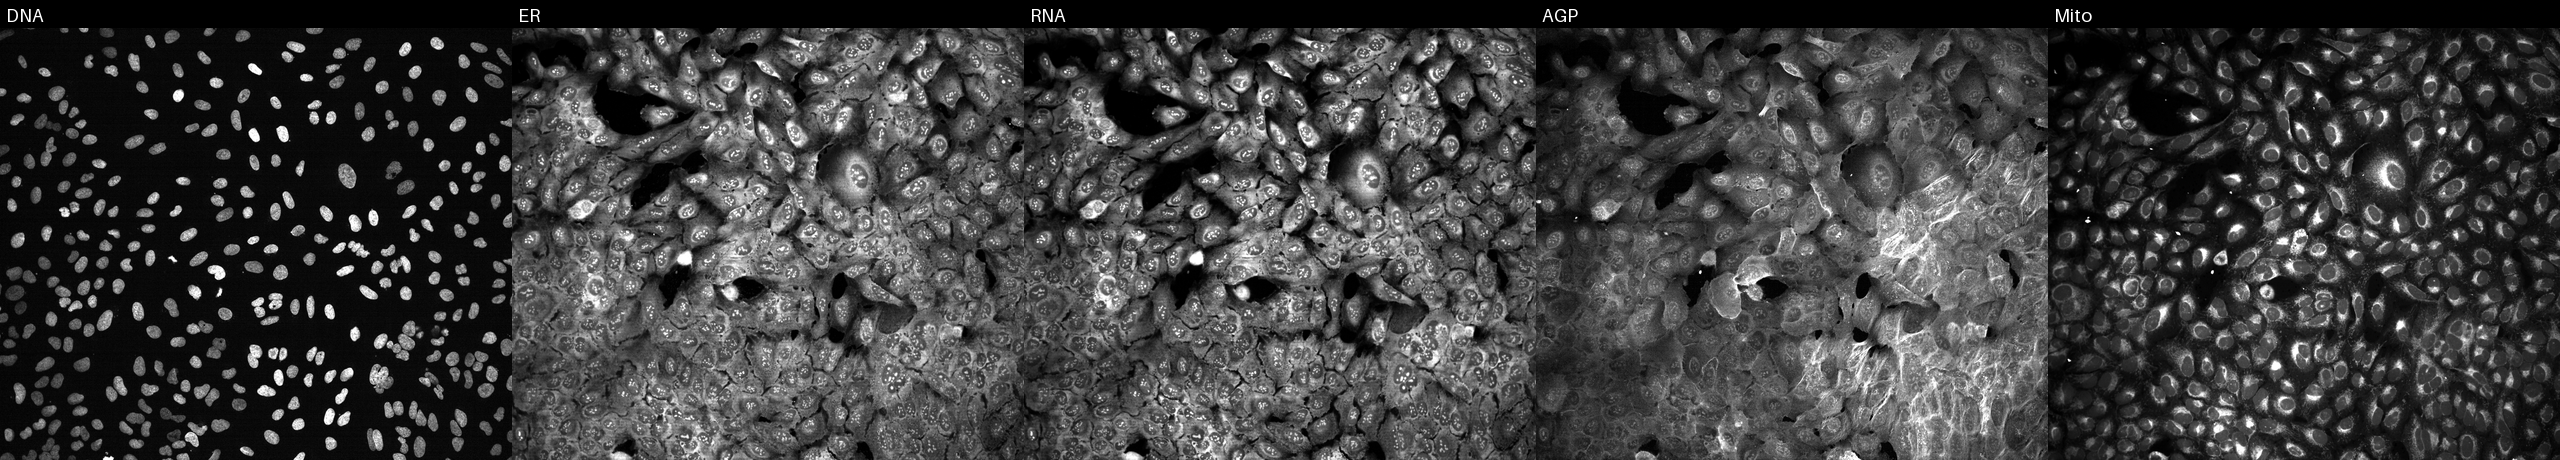
Five-channel Cell Painting image of U2OS cells with HLA-E knocked out by CRISPR (JUMP id JCP2022_803132). Channels (left→right): DNA (nuclei); ER (endoplasmic reticulum); RNA (nucleoli and cytoplasmic RNA); AGP (actin cytoskeleton, Golgi, and plasma membrane); Mito (mitochondria).